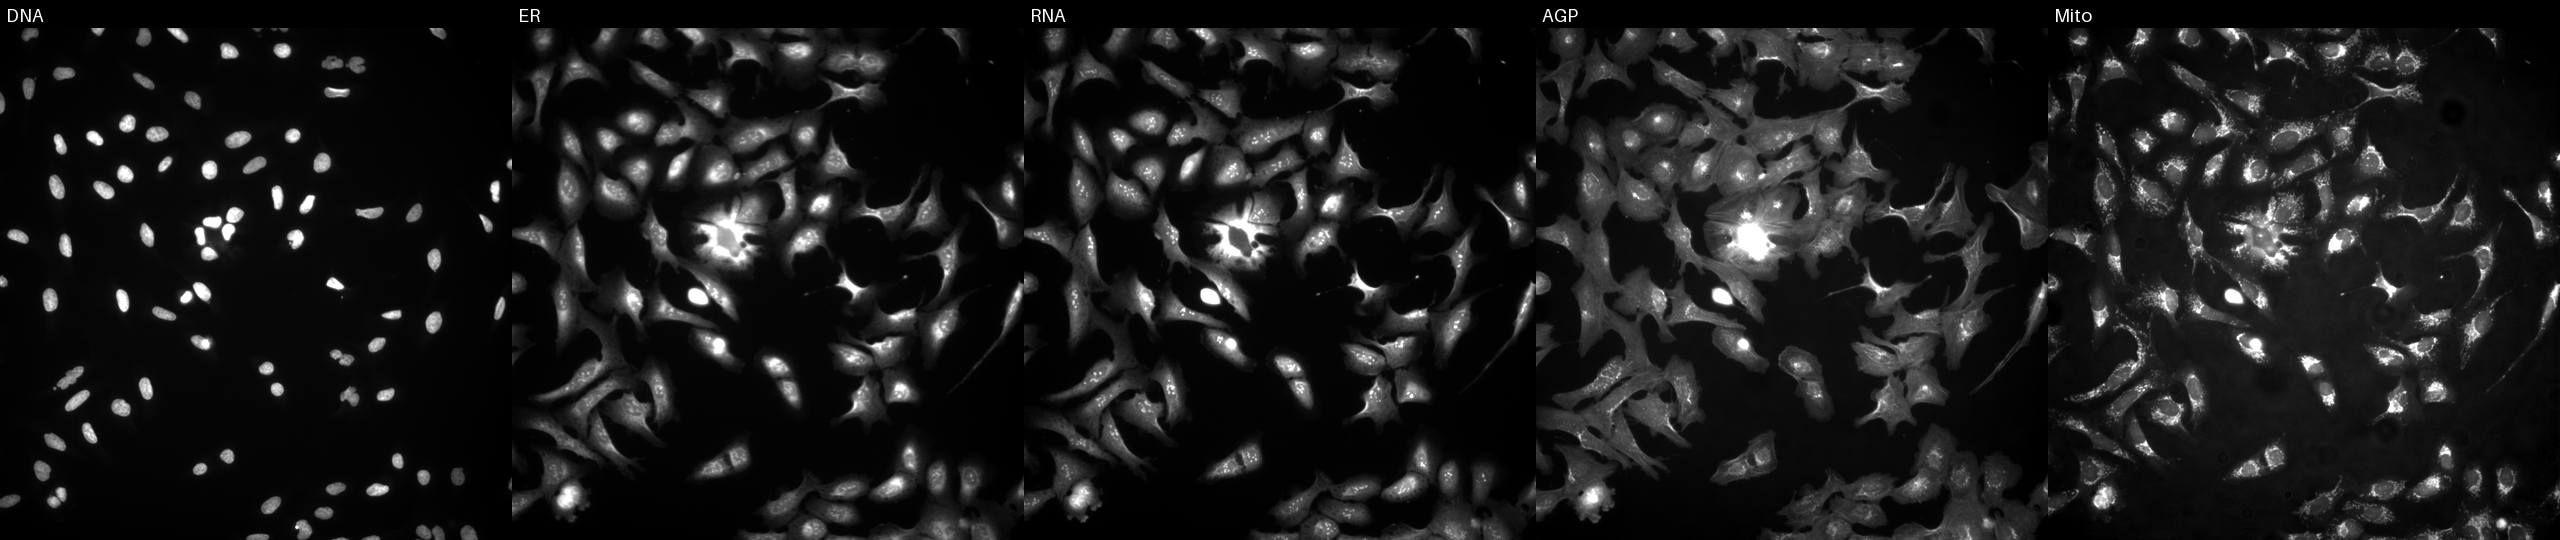
Channels (left→right): Hoechst 33342, concanavalin A, SYTO 14, phalloidin and WGA, MitoTracker. U2OS osteosarcoma cells overexpressing GPN1 via ORF transduction (JUMP id JCP2022_910833). Cell Painting assay, JUMP-CP dataset. Source 4, plate BR00123509, well C01.